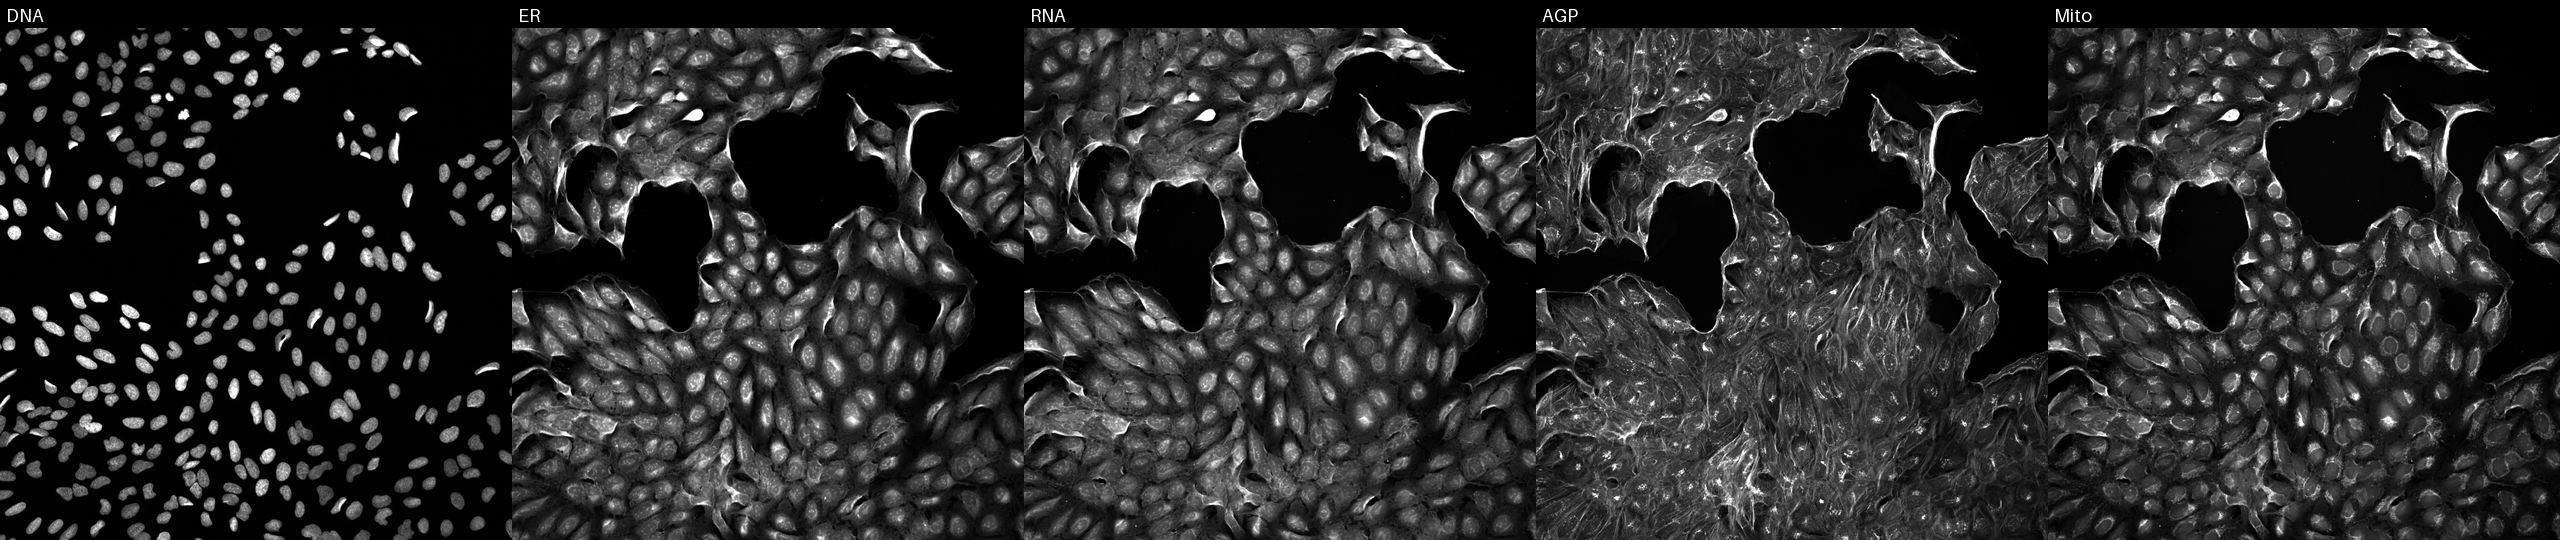
The five panels, left to right, show DNA, ER, RNA, AGP, and Mito. U2OS osteosarcoma cells exposed to DMSO alone as a negative control. Cell Painting assay, JUMP-CP dataset. Source 5, plate APTJUM106, well M02.